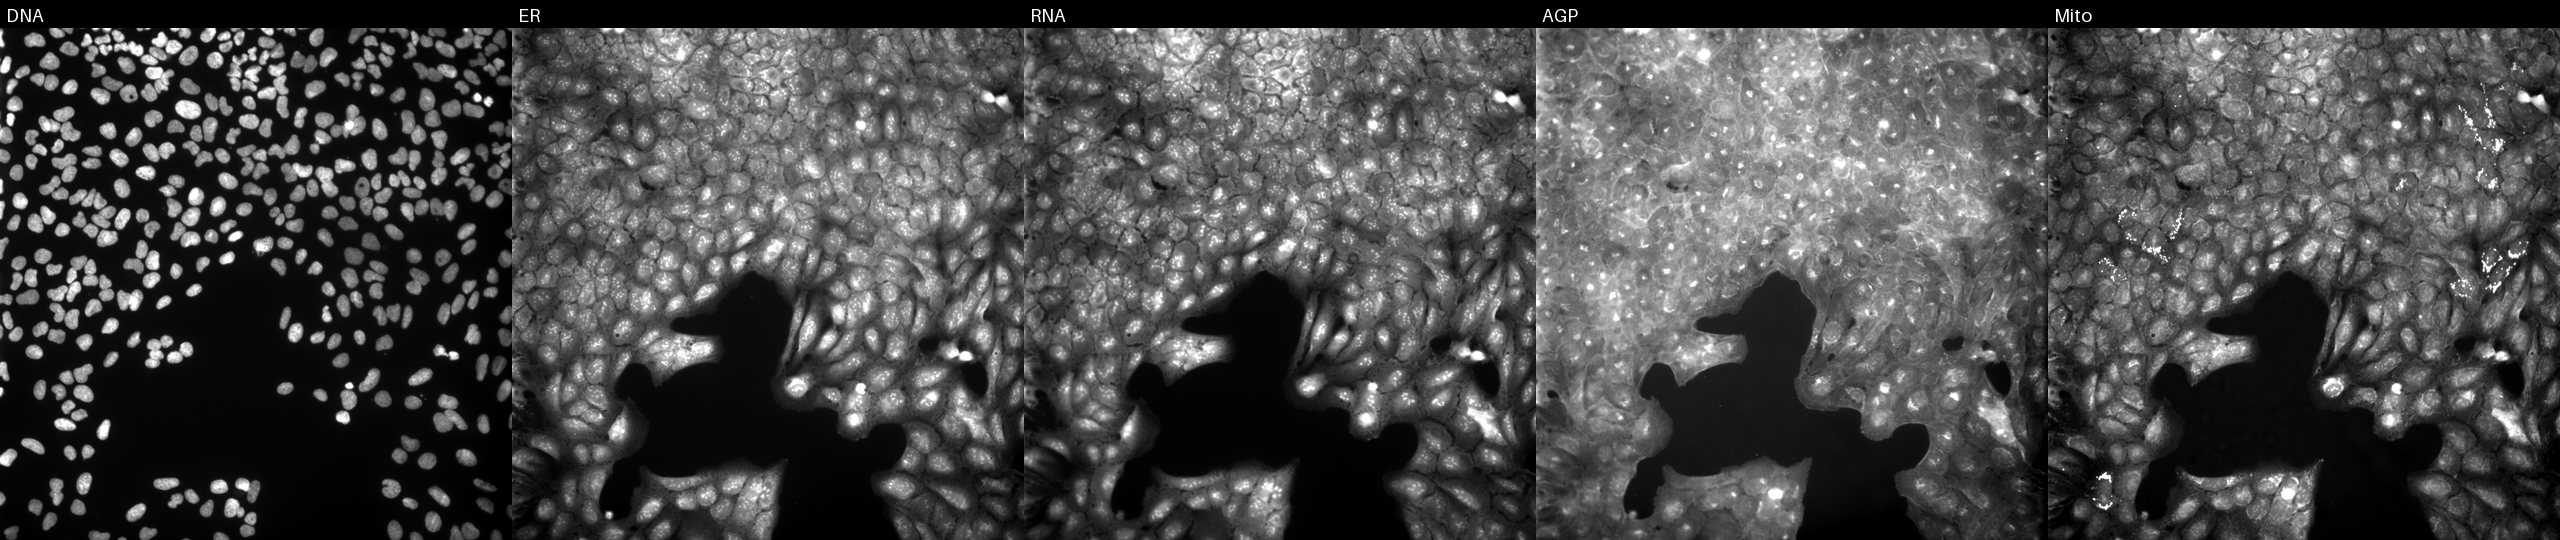
JUMP Cell Painting — COMPOUND plate. U2OS cells perturbed with a small-molecule compound (InChIKey HDGIJEHBWLESDJ-UHFFFAOYSA-N) (JUMP id JCP2022_029471). From left to right: DNA (nuclei); ER (endoplasmic reticulum); RNA (nucleoli and cytoplasmic RNA); AGP (actin cytoskeleton, Golgi, and plasma membrane); Mito (mitochondria).